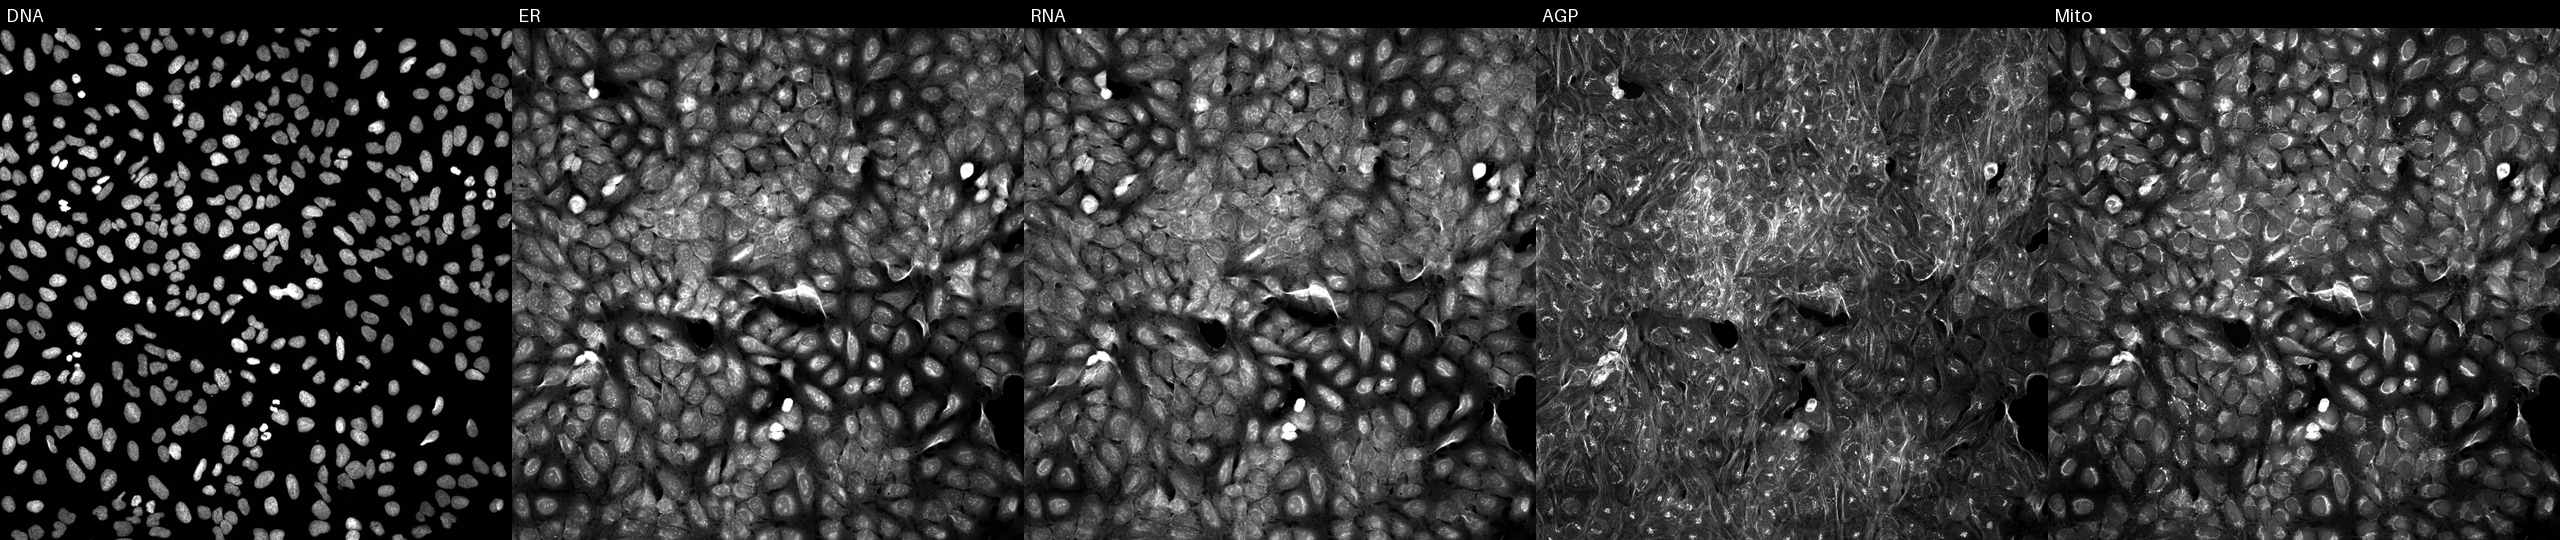
U2OS cells, Cell Painting assay, perturbed with a small-molecule compound (InChIKey CKSMSPXQOSQAEW-UHFFFAOYSA-N) (JUMP id JCP2022_011756). From left to right: DNA (nuclei); ER (endoplasmic reticulum); RNA (nucleoli and cytoplasmic RNA); AGP (actin cytoskeleton, Golgi, and plasma membrane); Mito (mitochondria). Each panel is percentile-stretched 16-bit fluorescence.